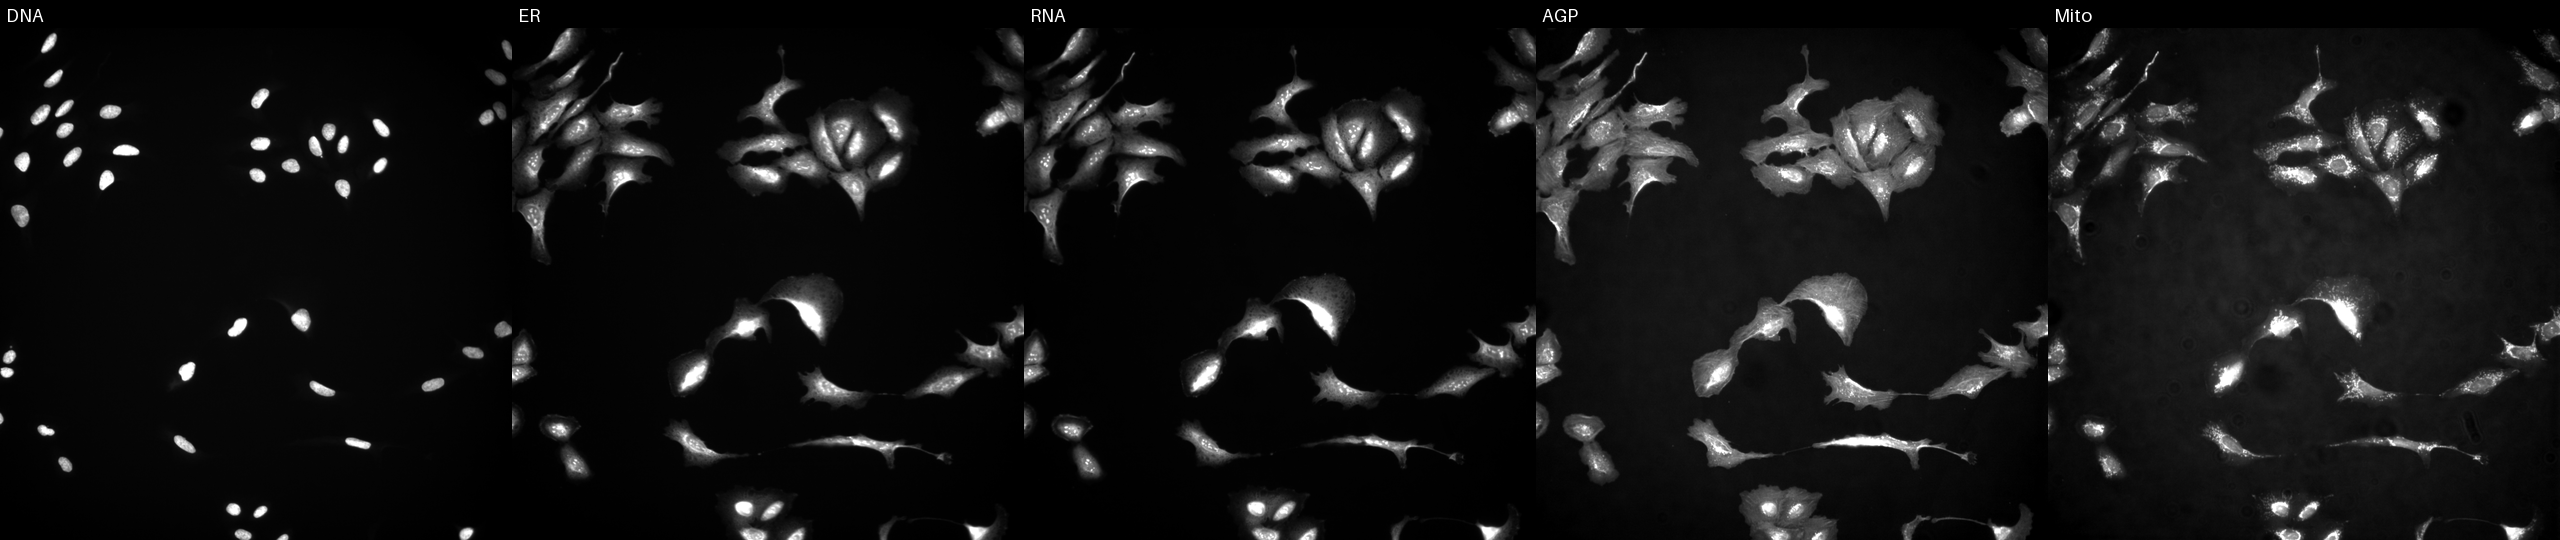
U2OS cells, Cell Painting assay, with ARPC4-TTLL3 overexpressed (ORF) (JUMP id JCP2022_911015). From left to right: DNA (nuclei); ER (endoplasmic reticulum); RNA (nucleoli and cytoplasmic RNA); AGP (actin cytoskeleton, Golgi, and plasma membrane); Mito (mitochondria). Each panel is percentile-stretched 16-bit fluorescence.